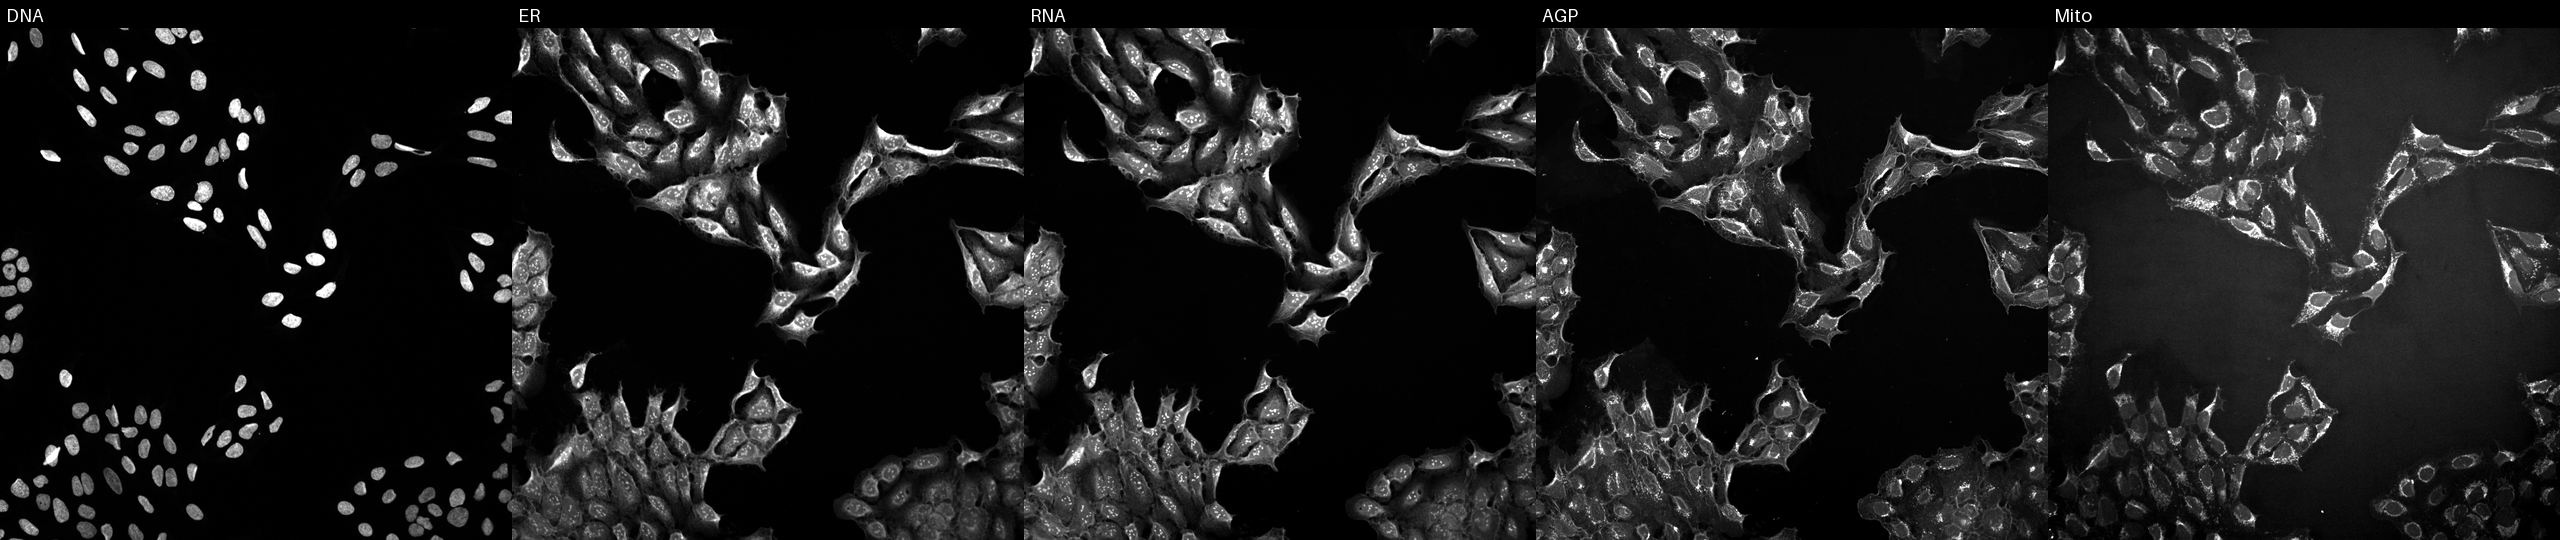
Panels show, left to right, DNA (nuclei); ER (endoplasmic reticulum); RNA (nucleoli and cytoplasmic RNA); AGP (actin cytoskeleton, Golgi, and plasma membrane); Mito (mitochondria). U2OS osteosarcoma cells exposed to a small-molecule compound (InChIKey FERIUCNNQQJTOY-UHFFFAOYSA-N) (JUMP id JCP2022_020163). Cell Painting assay, JUMP-CP dataset.